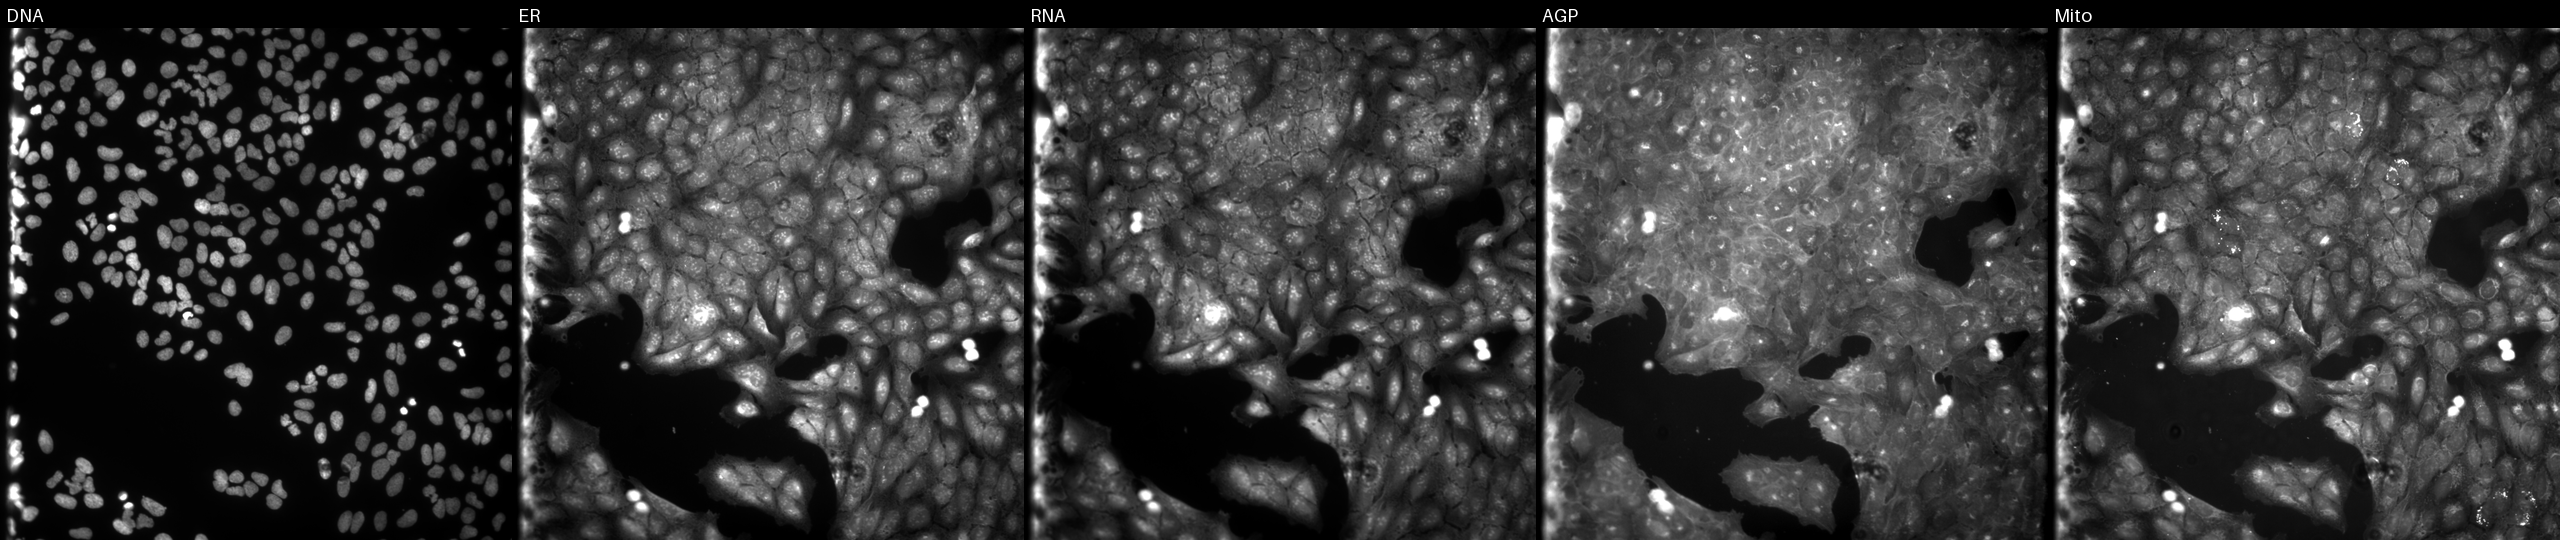
JUMP Cell Painting — COMPOUND plate. U2OS cells treated with a small-molecule compound (JUMP id JCP2022_085565). Channels (left→right): Hoechst 33342, concanavalin A, SYTO 14, phalloidin and WGA, MitoTracker.